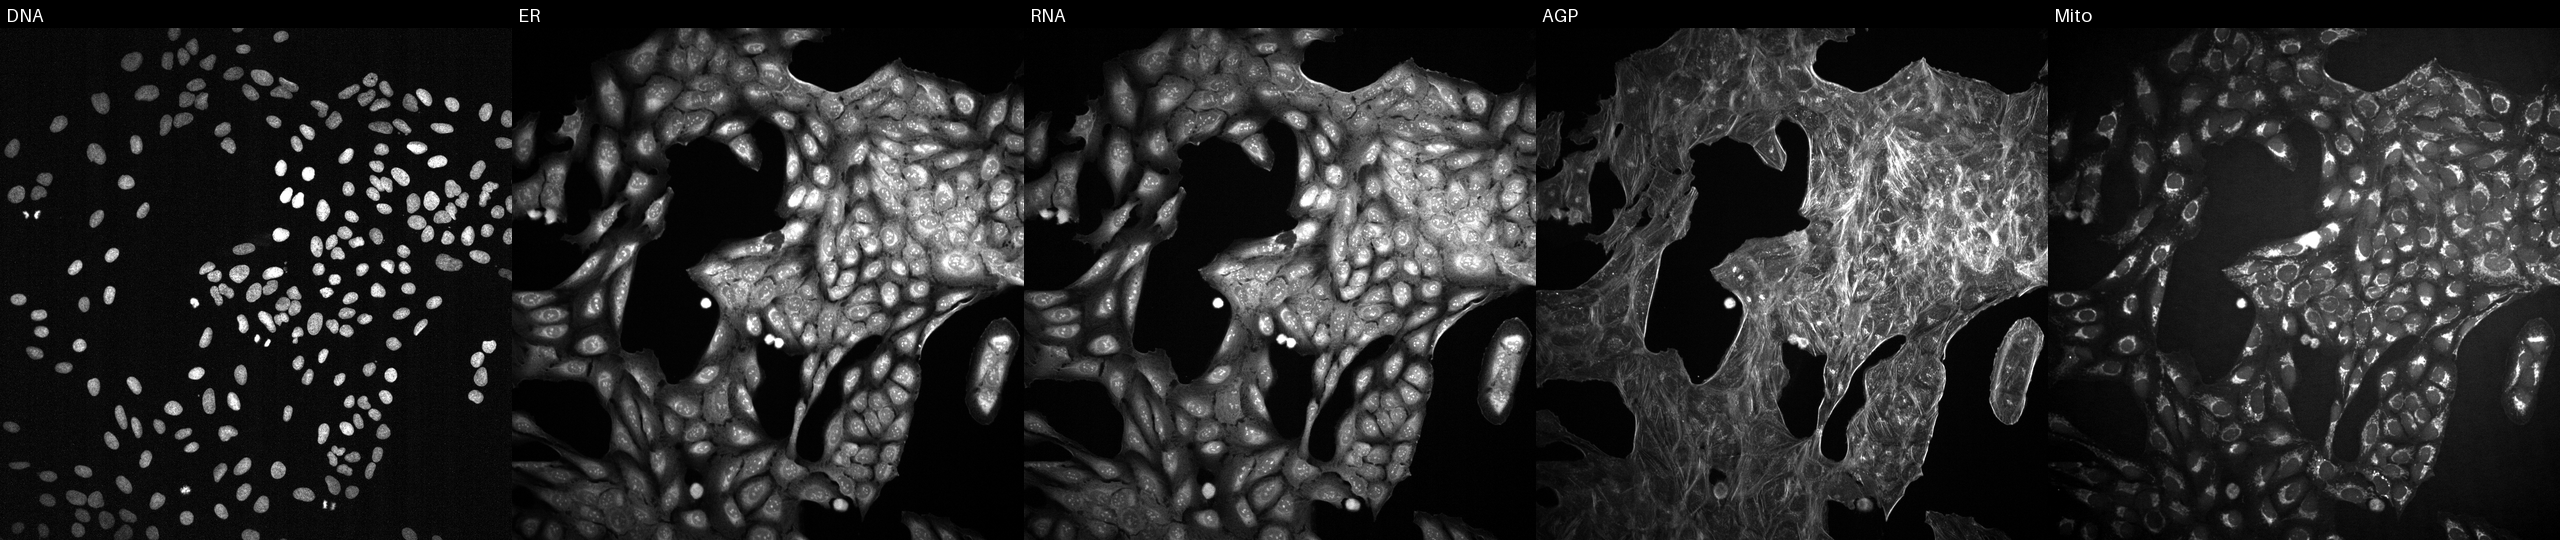
Five-channel Cell Painting image of U2OS cells treated with a small-molecule compound (JUMP id JCP2022_051043). From left to right: DNA (nuclei); ER (endoplasmic reticulum); RNA (nucleoli and cytoplasmic RNA); AGP (actin cytoskeleton, Golgi, and plasma membrane); Mito (mitochondria). Source 2, plate 1053599503, well I06.